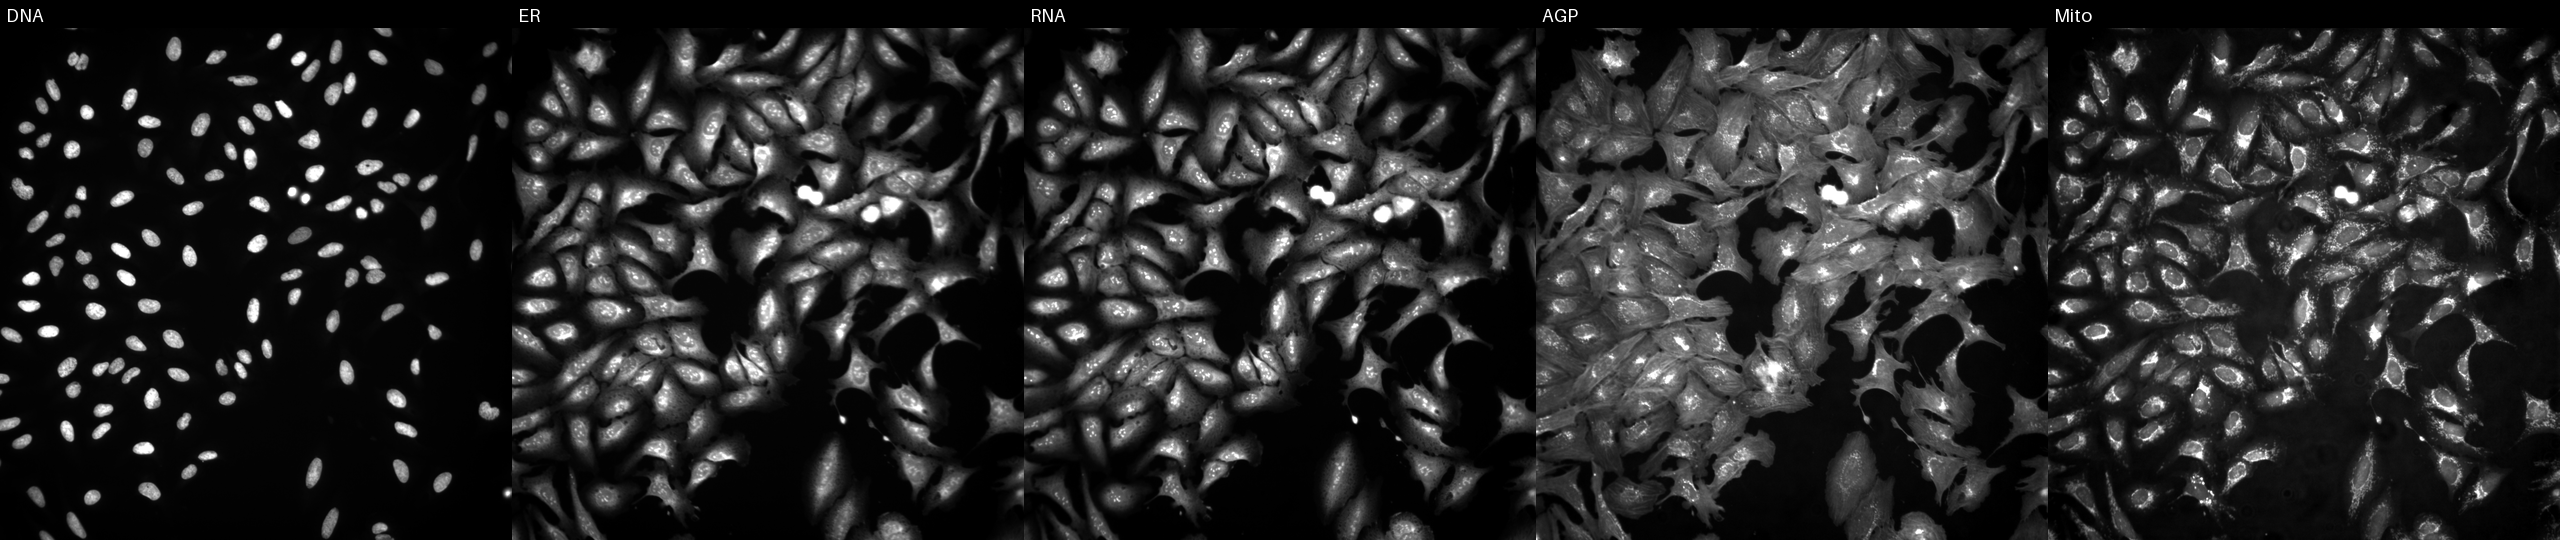
Panels show, left to right, DNA, ER, RNA, AGP, and Mito. U2OS osteosarcoma cells with TYK2 overexpressed (ORF) (JUMP id JCP2022_913892). Cell Painting assay, JUMP-CP dataset.